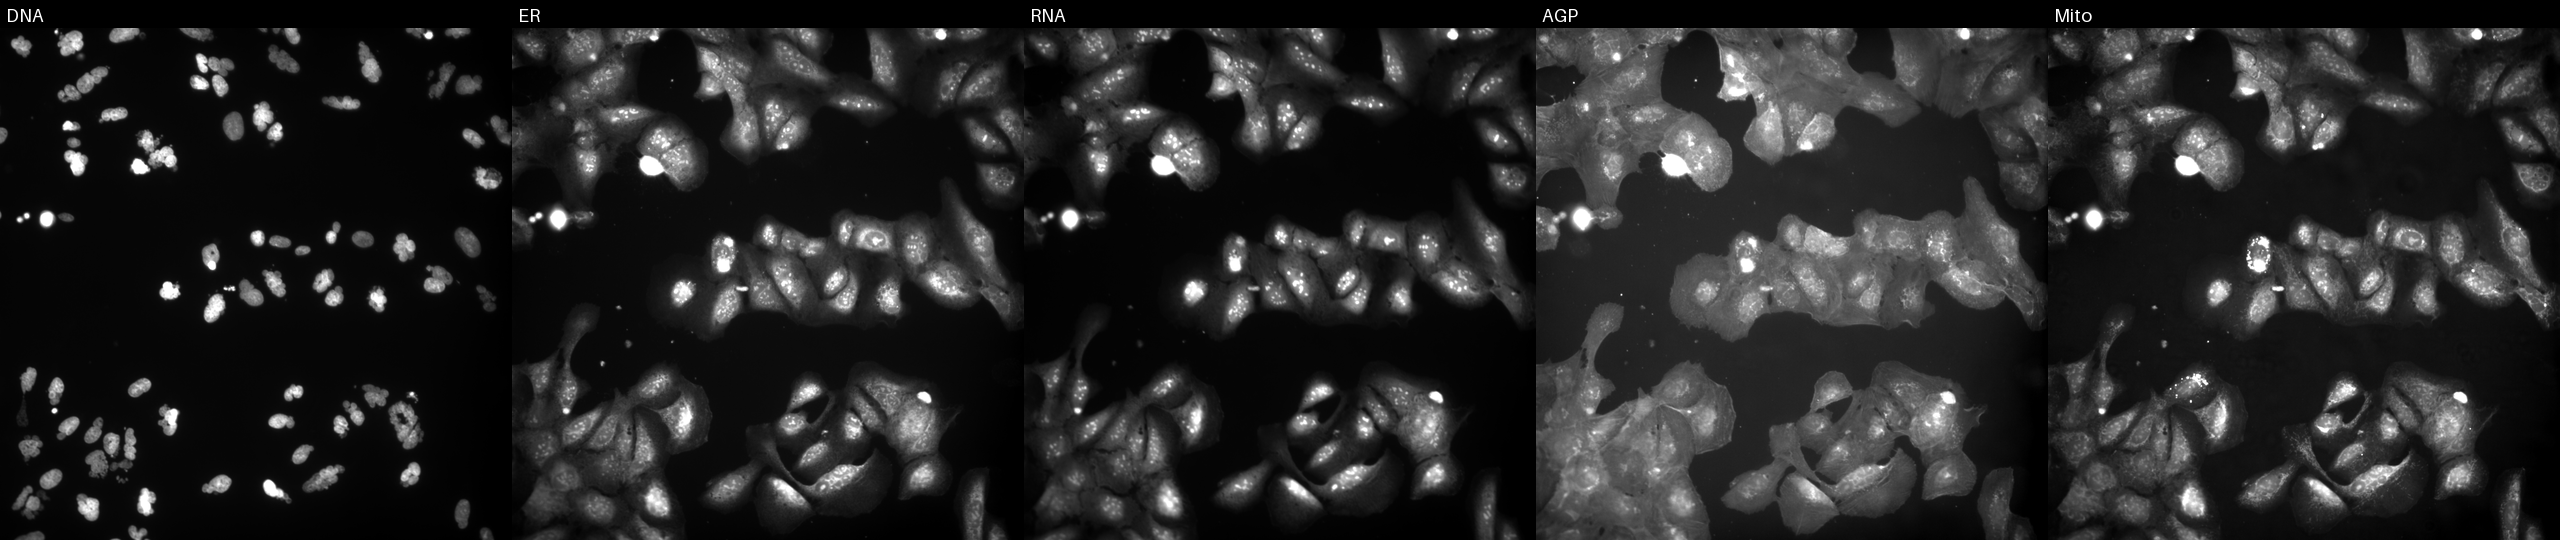
Five-channel Cell Painting image of U2OS cells exposed to a small-molecule compound (InChIKey DVDVCFMNPGWLAQ-UHFFFAOYSA-N) (JUMP id JCP2022_018422). Panels show, left to right, DNA, ER, RNA, AGP, and Mito. Source 9, plate GR00003382, well W21.